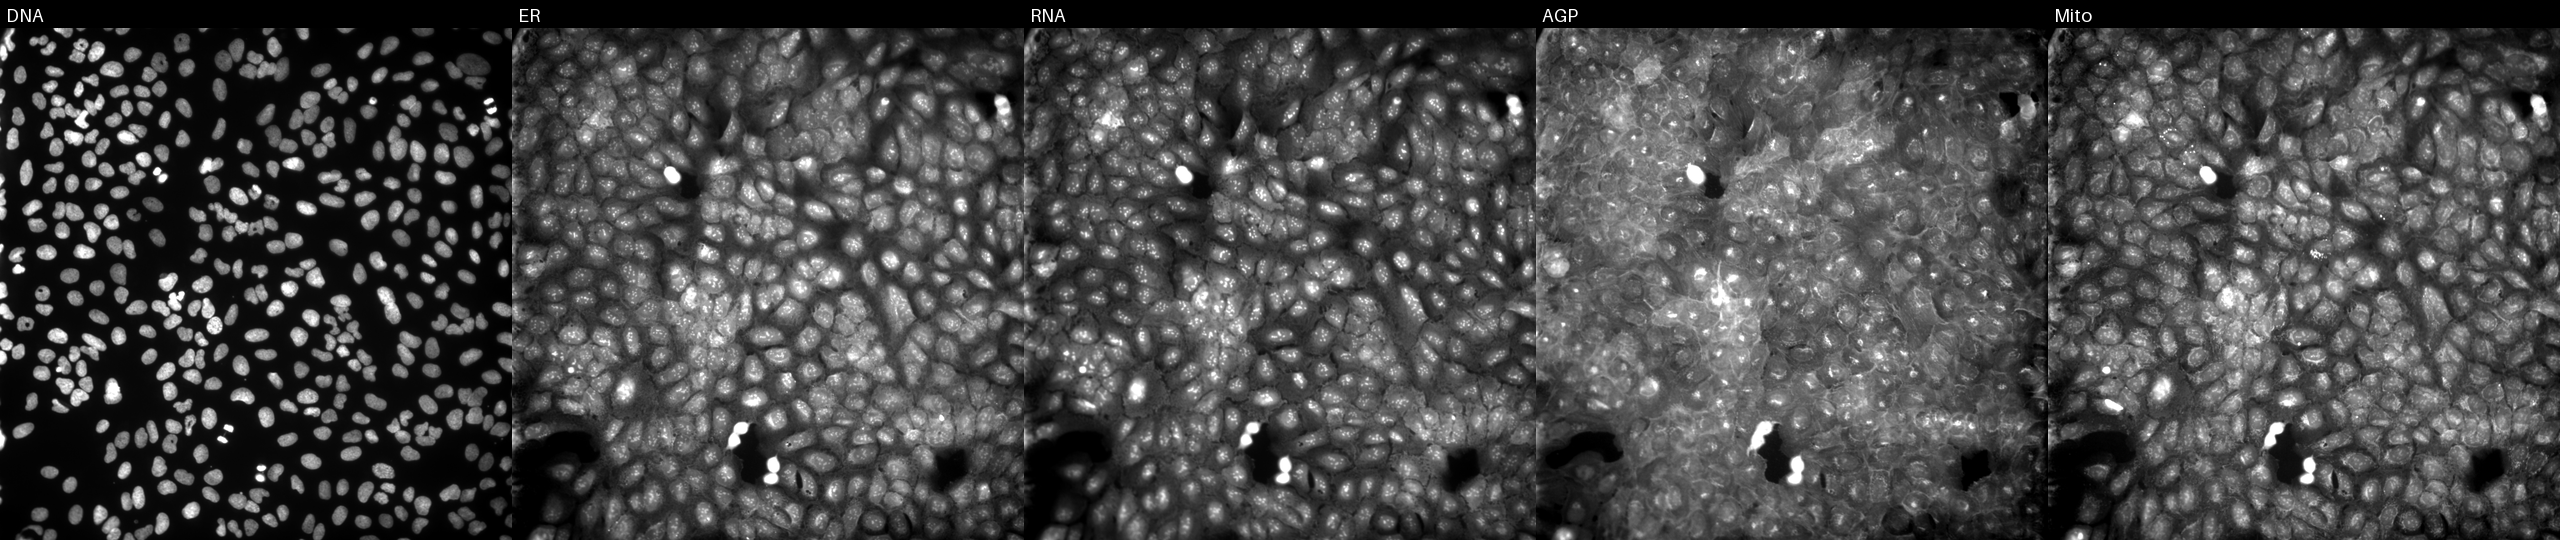
High-content fluorescence microscopy (Cell Painting). Cell line: U2OS. Perturbation: treated with a small-molecule compound (InChIKey WHIBHRQRVVBKHZ-UHFFFAOYSA-N) (JUMP id JCP2022_098745). The five panels, left to right, show Hoechst 33342, concanavalin A, SYTO 14, phalloidin and WGA, MitoTracker. Source 9, plate GR00003382, well V15.